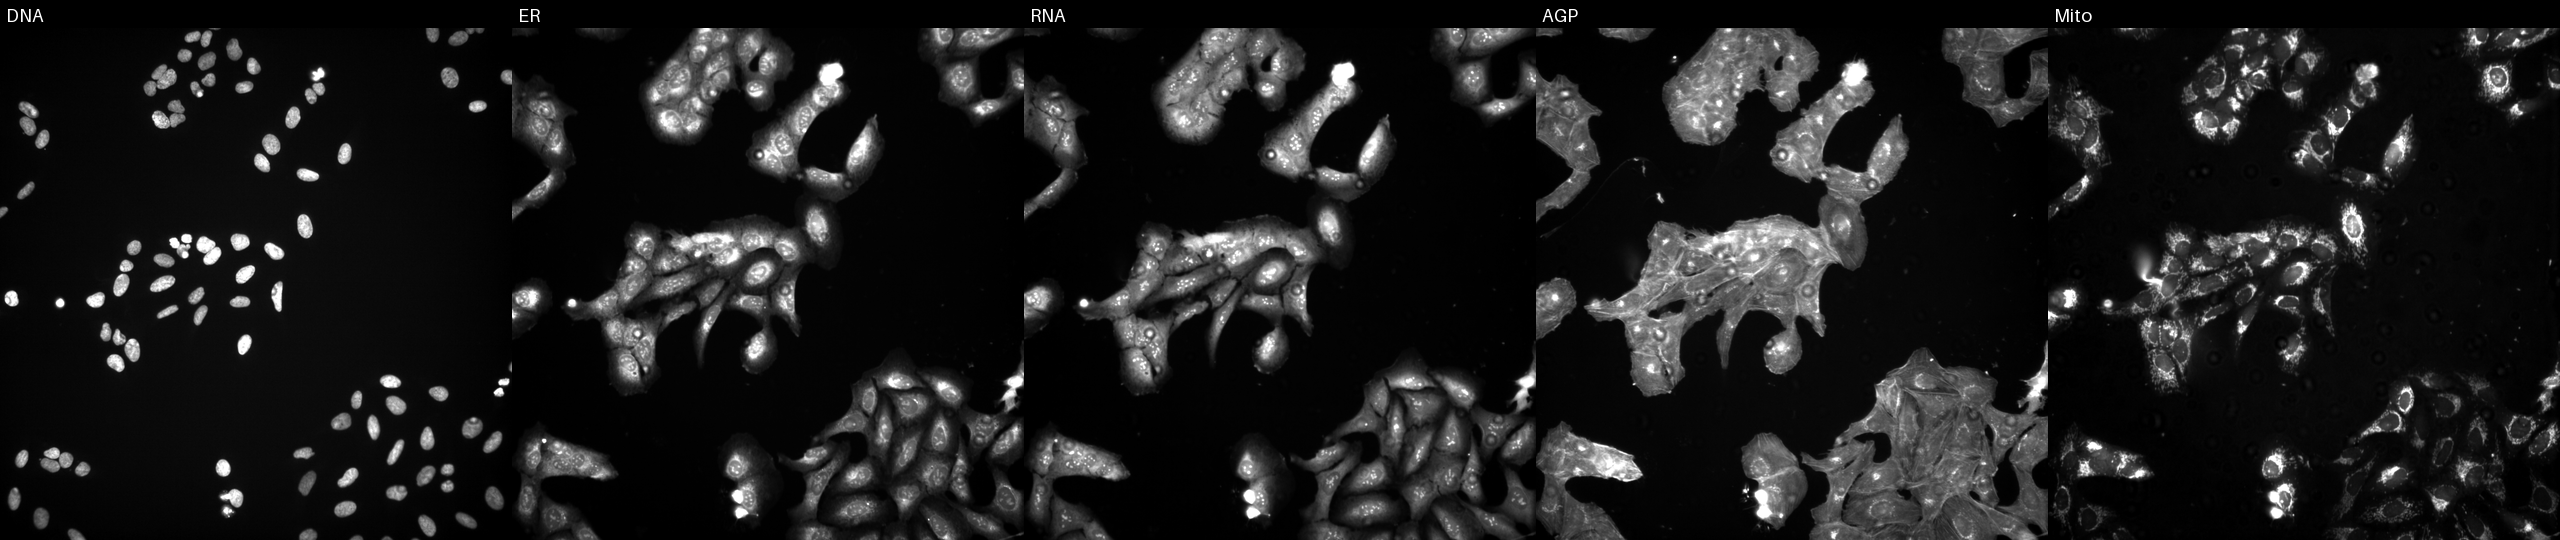
Five-channel Cell Painting image of U2OS cells exposed to a small-molecule compound (InChIKey OQQVFCKUDYMWGV-UHFFFAOYSA-N) (JUMP id JCP2022_065525). Panels show, left to right, DNA, ER, RNA, AGP, and Mito.